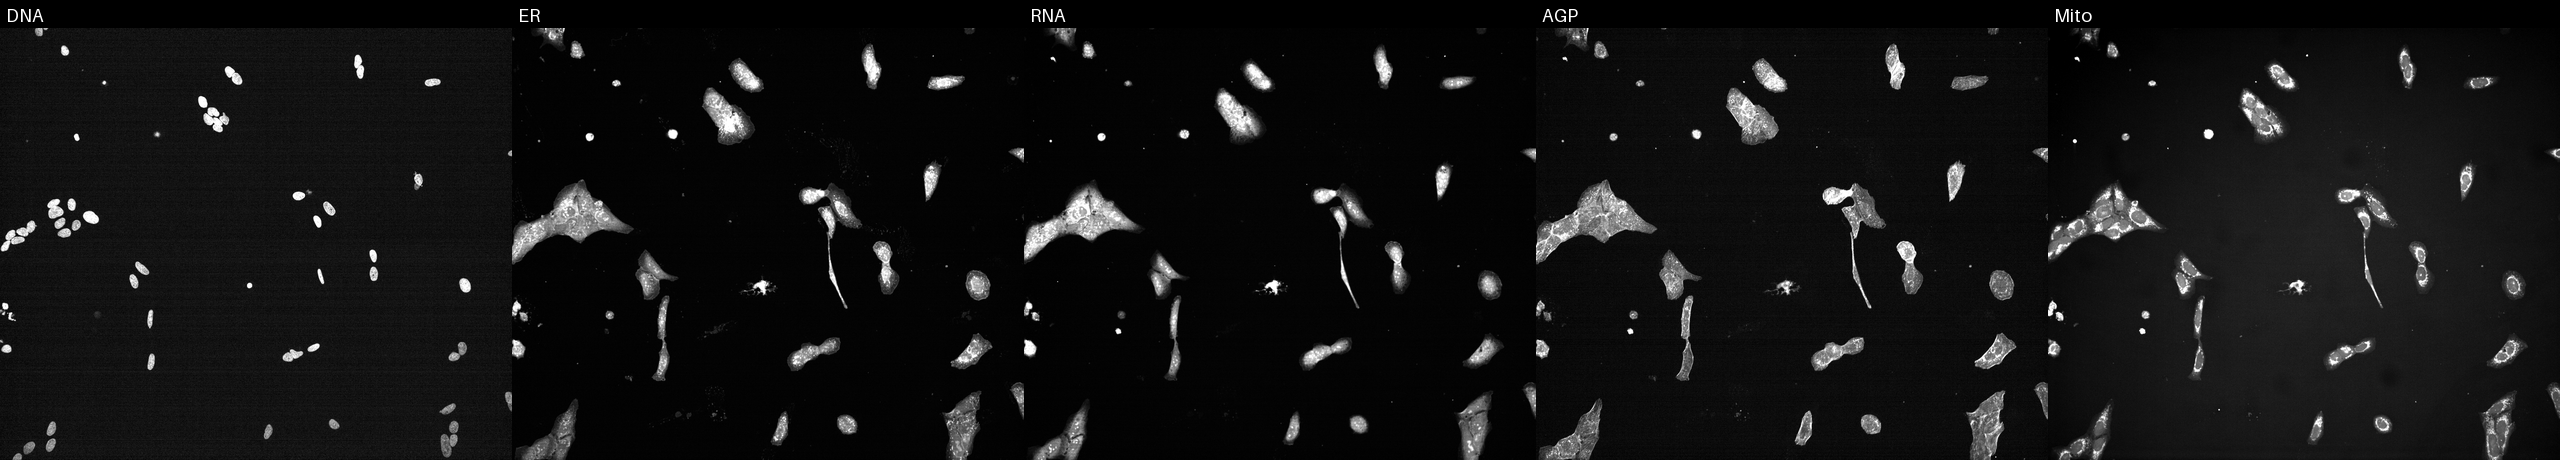
From left to right: DNA, ER, RNA, AGP, and Mito. U2OS osteosarcoma cells exposed to a small-molecule compound (InChIKey KXBDTLQSDKGAEB-UHFFFAOYSA-N) (JUMP id JCP2022_047545). Cell Painting assay, JUMP-CP dataset.